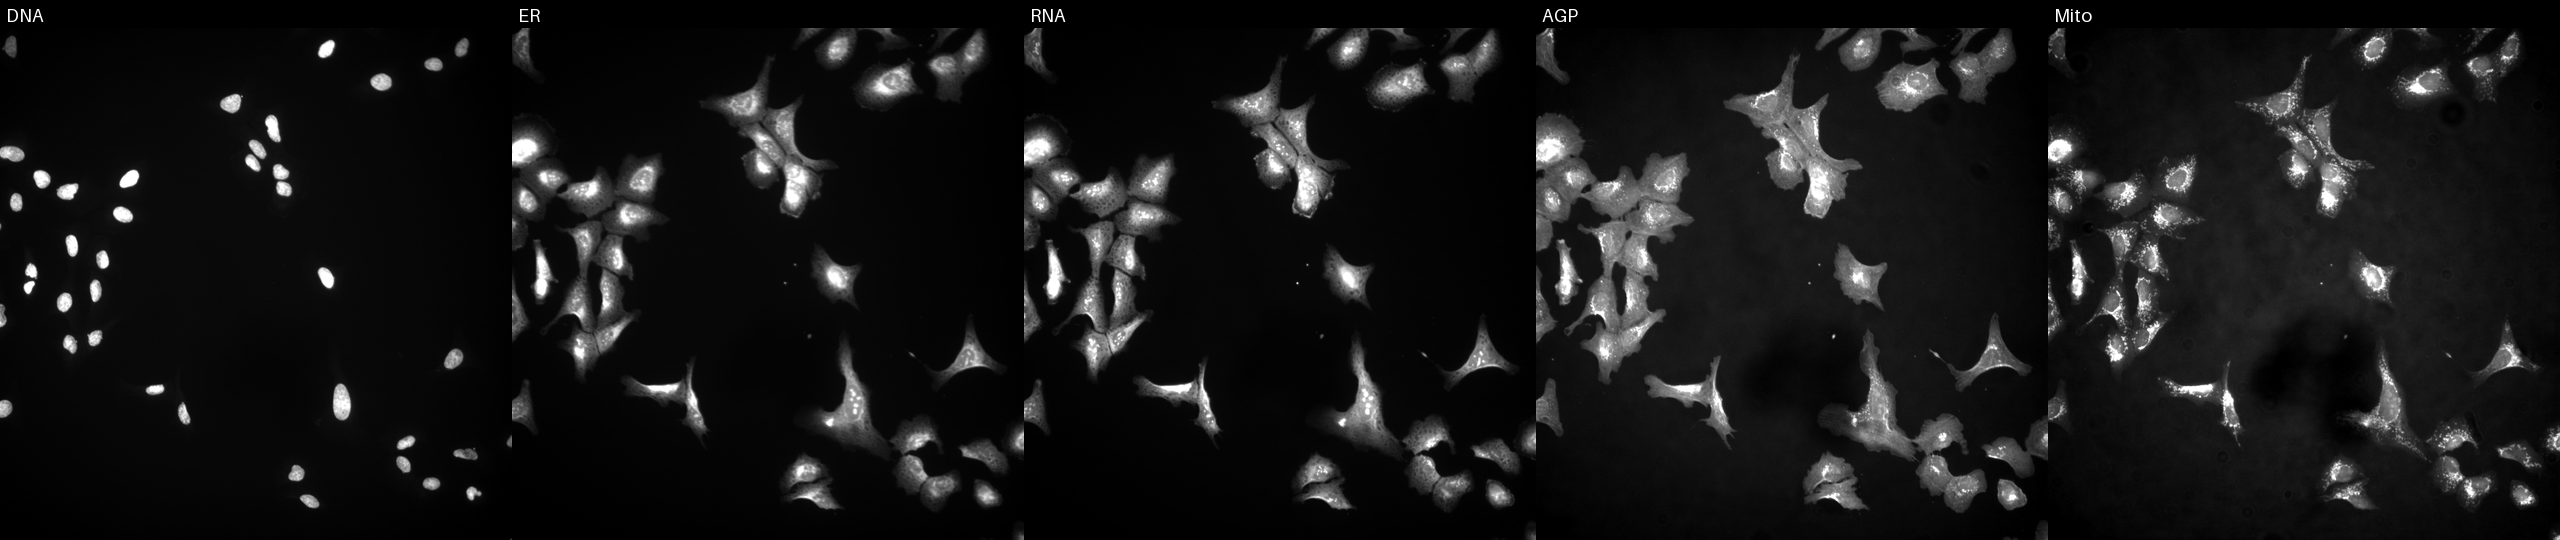
High-content fluorescence microscopy (Cell Painting). Cell line: U2OS. Perturbation: transduced with an ORF construct for ANKRD36B. The five panels, left to right, show DNA (nuclei); ER (endoplasmic reticulum); RNA (nucleoli and cytoplasmic RNA); AGP (actin cytoskeleton, Golgi, and plasma membrane); Mito (mitochondria).